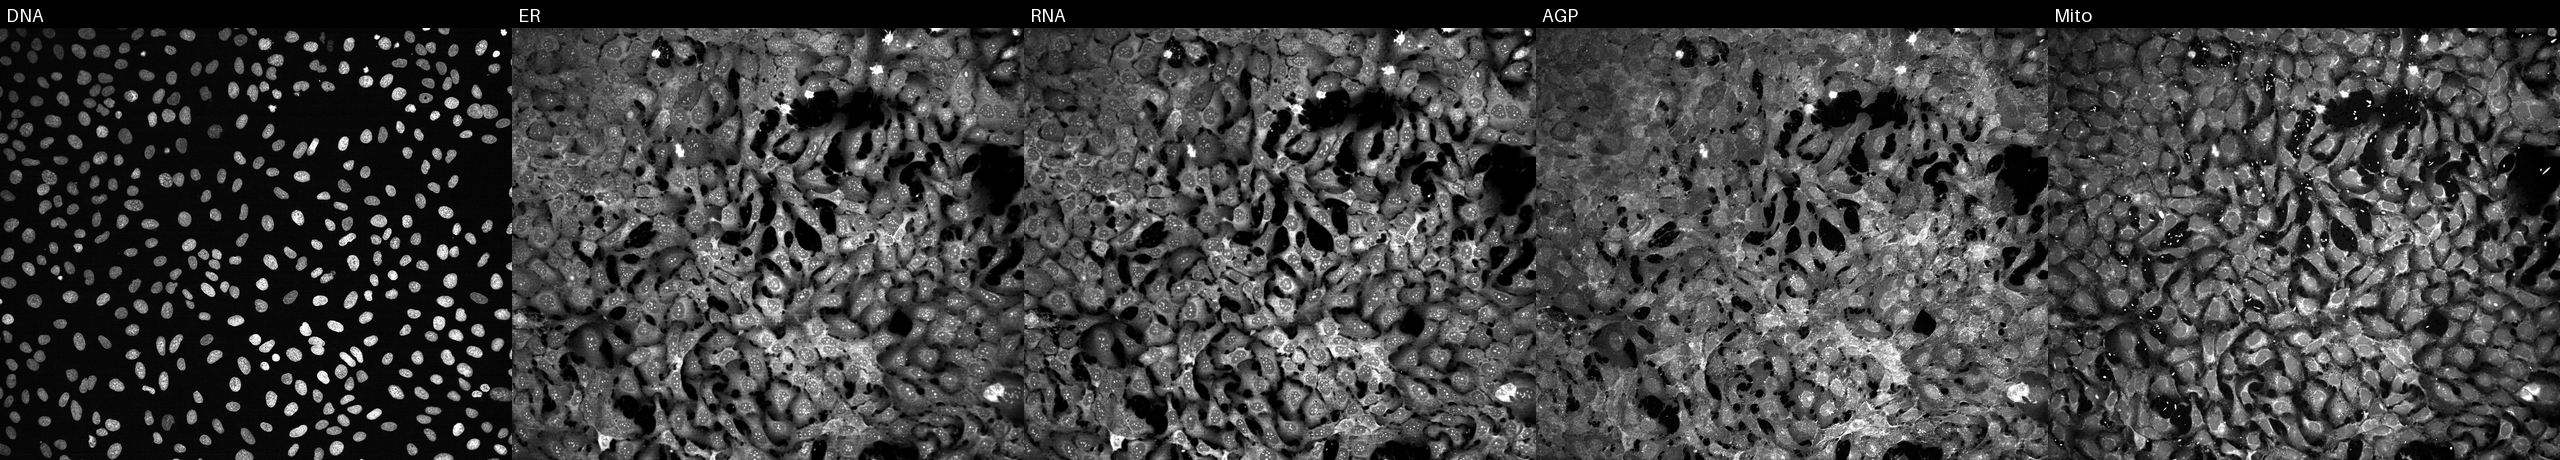
This image strip shows the five Cell Painting channels for a single field of U2OS cells treated with FK-866 (positive-control compound). Channels (left→right): Hoechst 33342, concanavalin A, SYTO 14, phalloidin and WGA, MitoTracker.